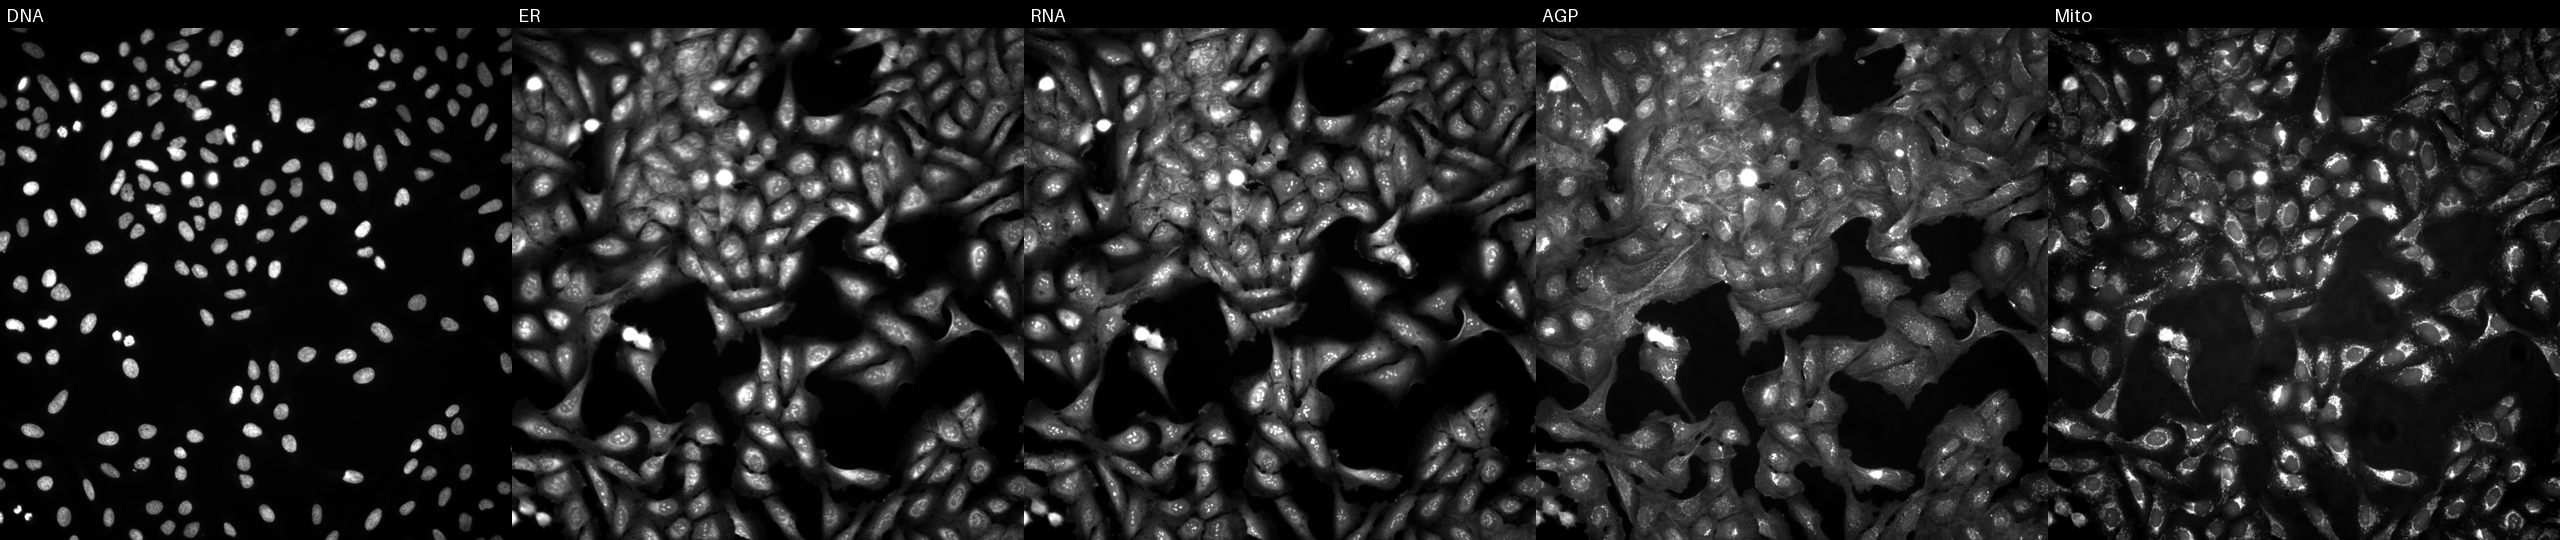
U2OS cells, Cell Painting assay, in an empty control well (no perturbation). The five panels, left to right, show Hoechst 33342, concanavalin A, SYTO 14, phalloidin and WGA, MitoTracker. Each panel is percentile-stretched 16-bit fluorescence.